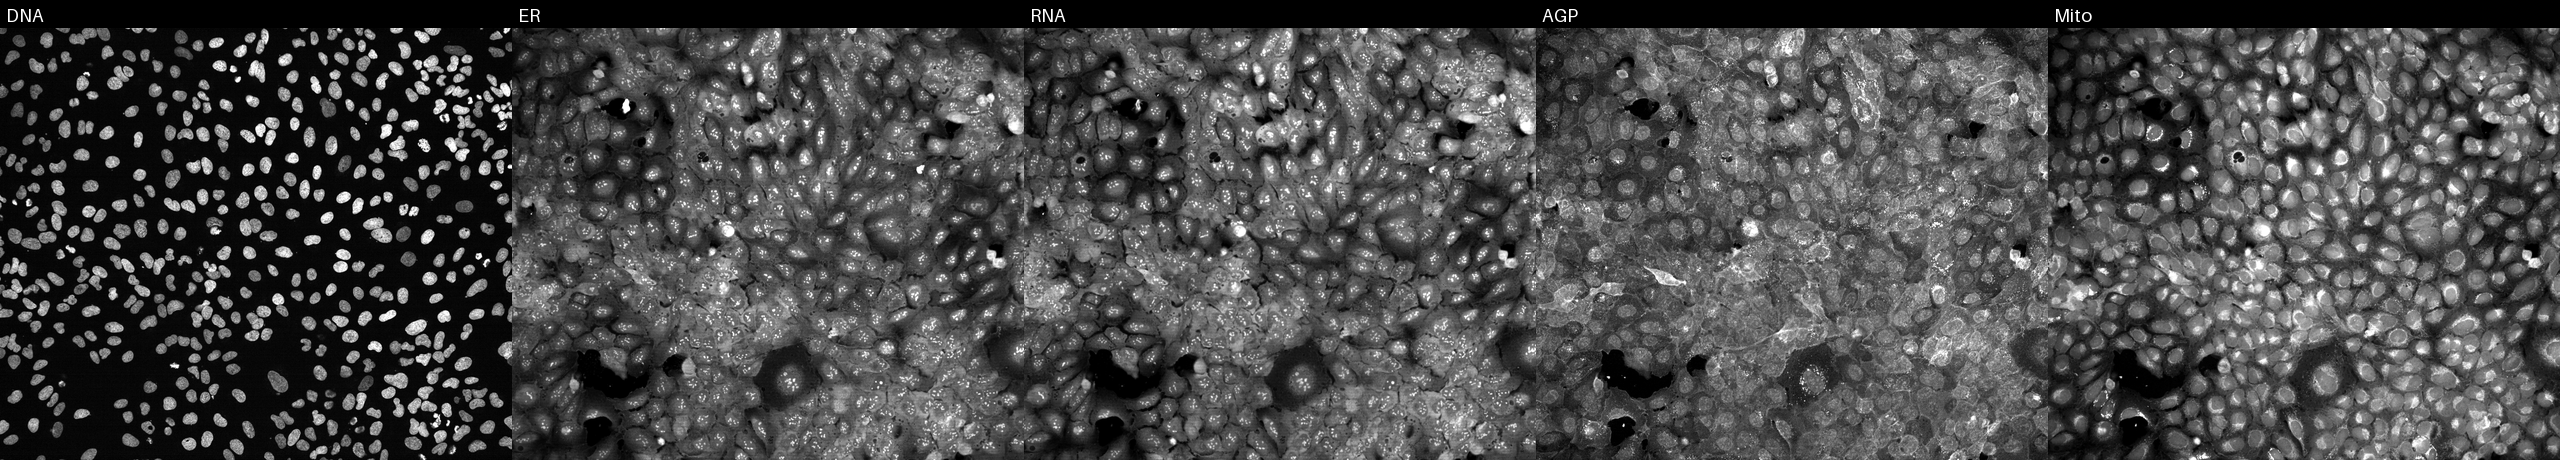
U2OS cells, Cell Painting assay, CRISPR-edited to disrupt DLAT. From left to right: DNA, ER, RNA, AGP, and Mito. Each panel is percentile-stretched 16-bit fluorescence. Source 13, plate CP-CC9-R1-02, well F06.